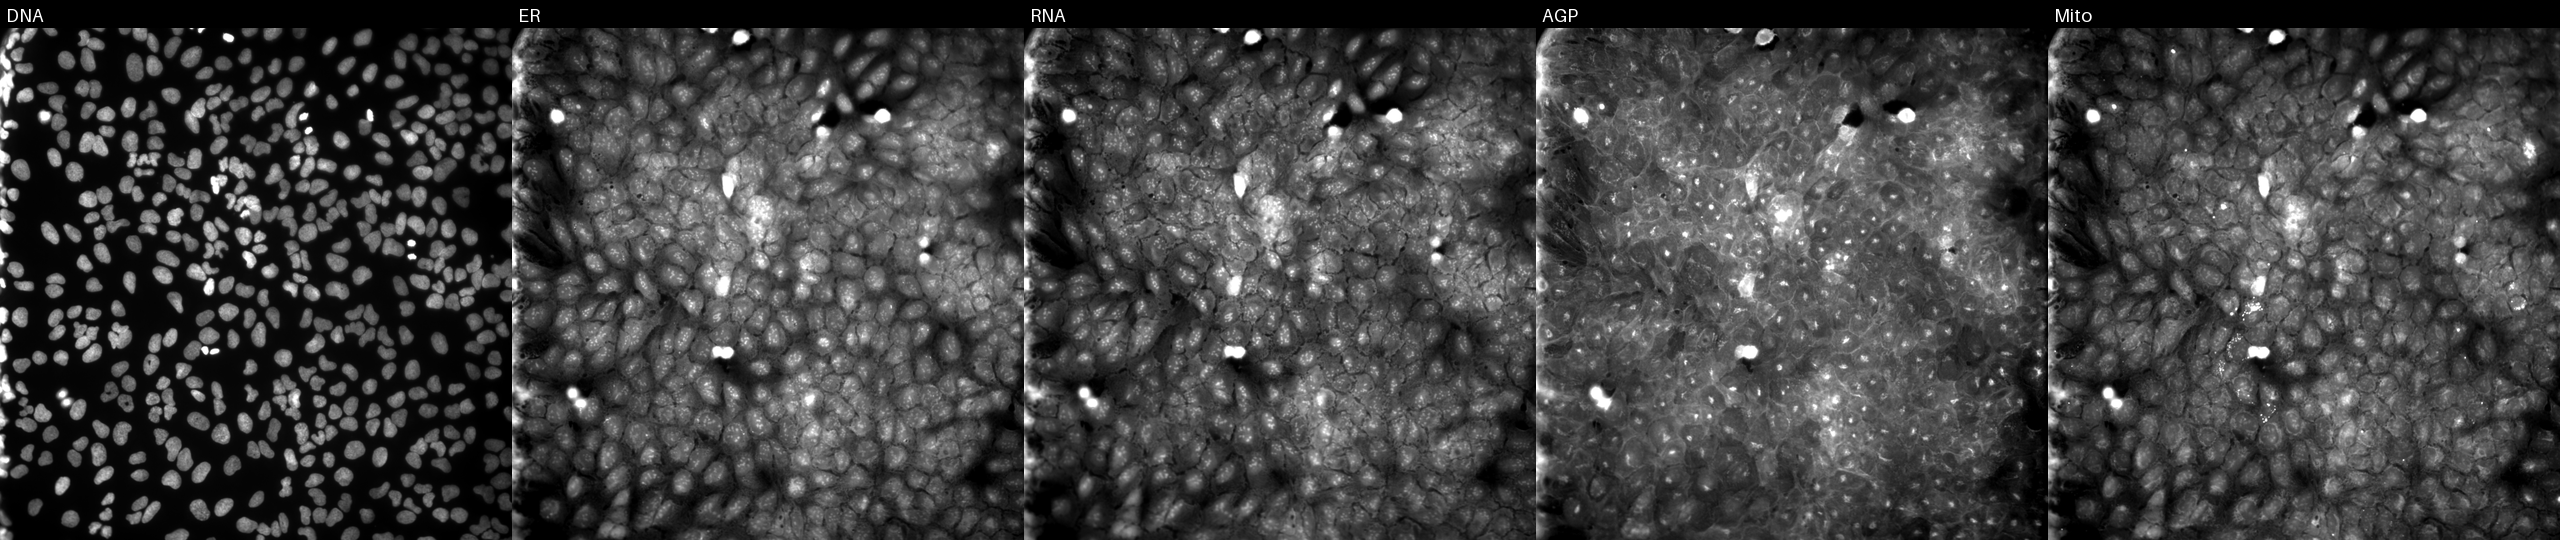
High-content fluorescence microscopy (Cell Painting). Cell line: U2OS. Perturbation: treated with a small-molecule compound. Panels show, left to right, DNA (nuclei); ER (endoplasmic reticulum); RNA (nucleoli and cytoplasmic RNA); AGP (actin cytoskeleton, Golgi, and plasma membrane); Mito (mitochondria). Source 9, plate GR00003381, well W09.